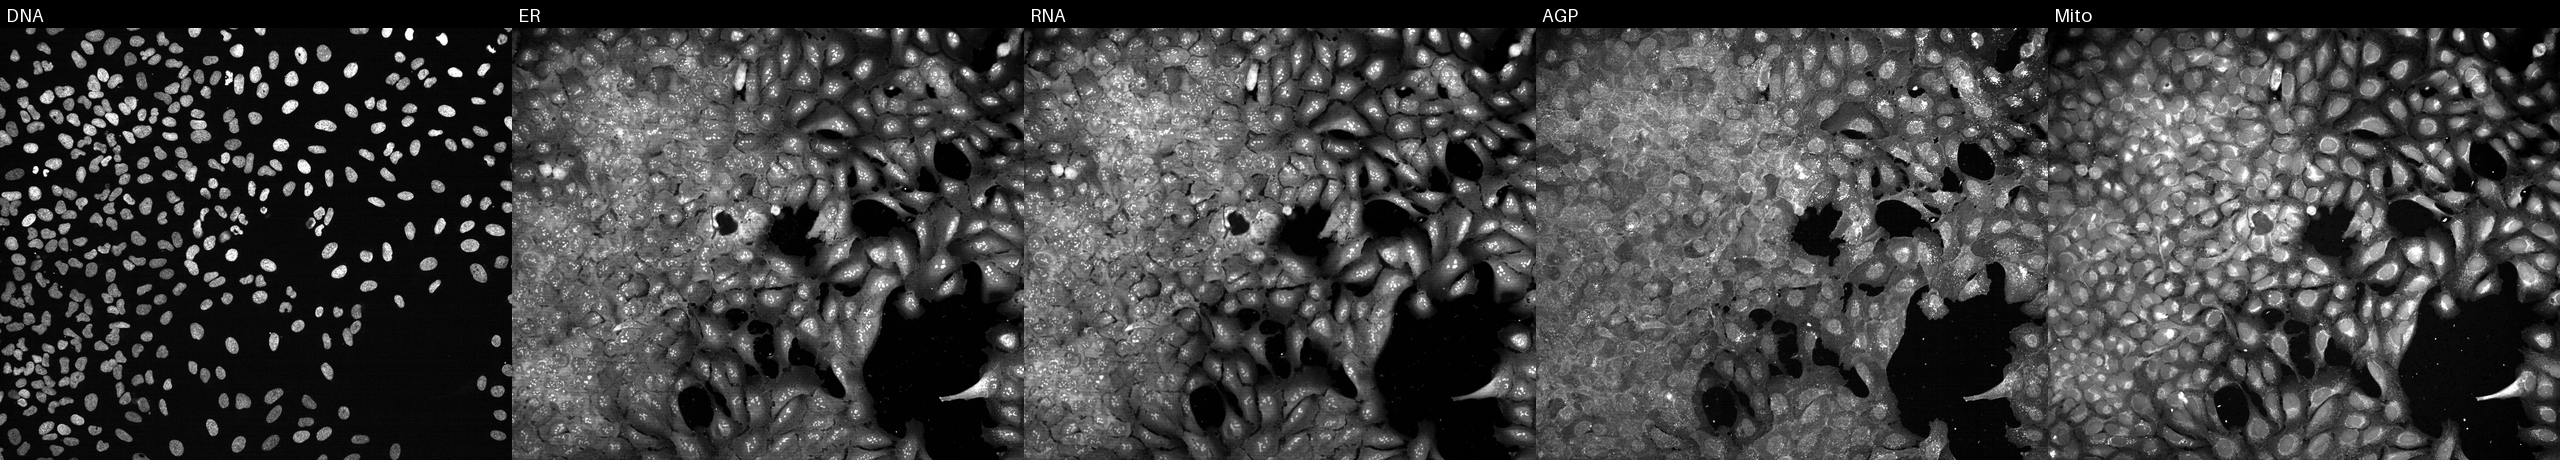
This image strip shows the five Cell Painting channels for a single field of U2OS cells with SPTLC3 knocked out by CRISPR (JUMP id JCP2022_806757). The five panels, left to right, show DNA (nuclei); ER (endoplasmic reticulum); RNA (nucleoli and cytoplasmic RNA); AGP (actin cytoskeleton, Golgi, and plasma membrane); Mito (mitochondria).